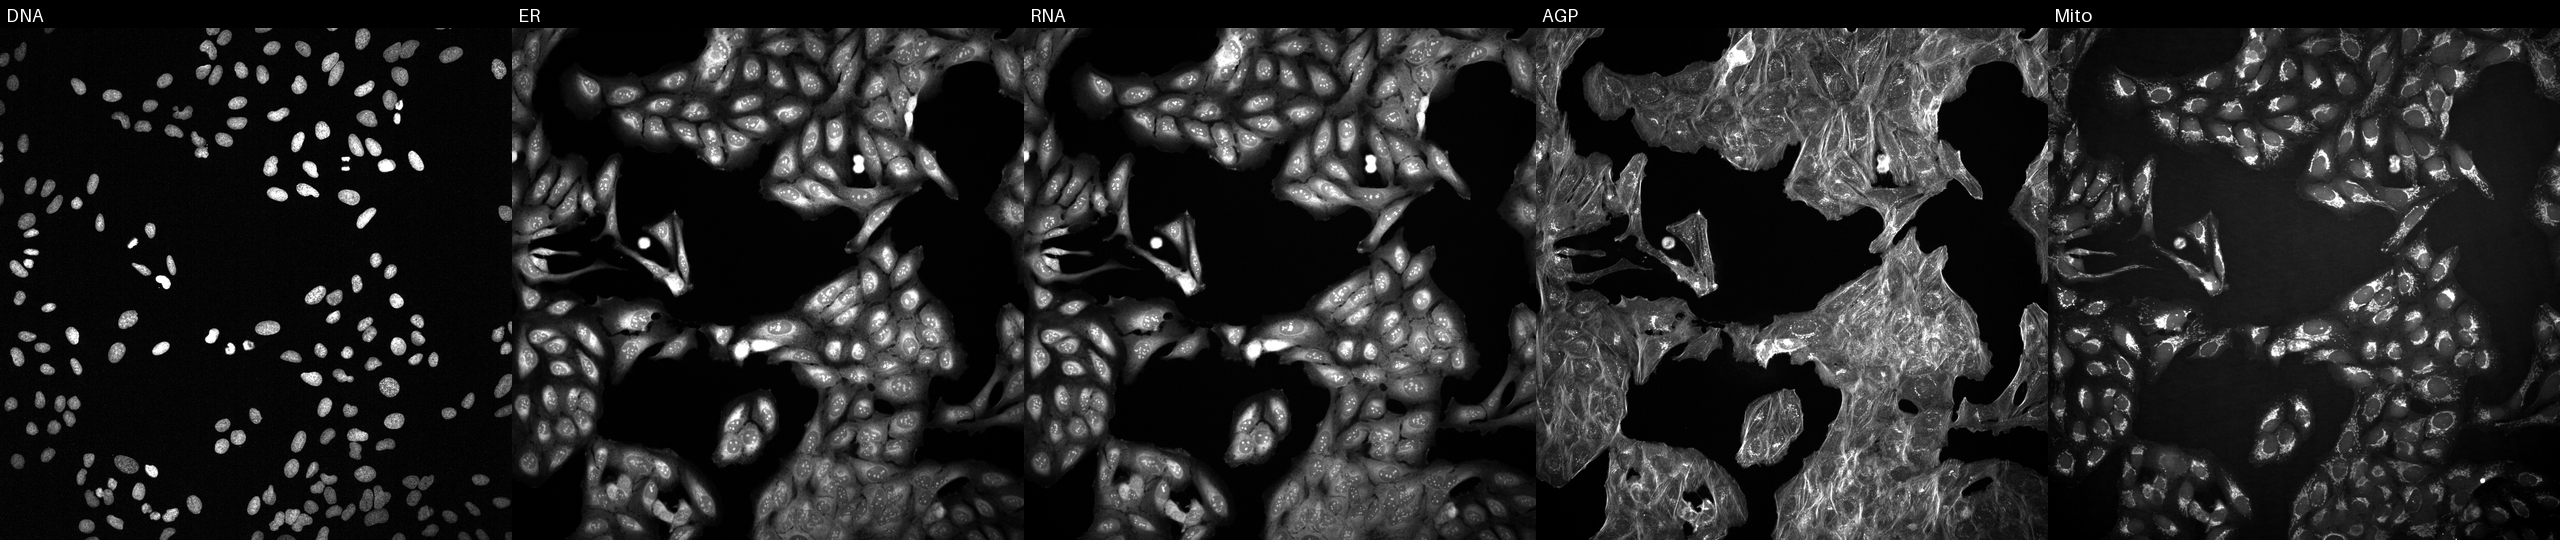
Five-channel Cell Painting image of U2OS cells exposed to a small-molecule compound (InChIKey NMUSYJAQQFHJEW-UHFFFAOYSA-N). Panels show, left to right, DNA (nuclei); ER (endoplasmic reticulum); RNA (nucleoli and cytoplasmic RNA); AGP (actin cytoskeleton, Golgi, and plasma membrane); Mito (mitochondria).